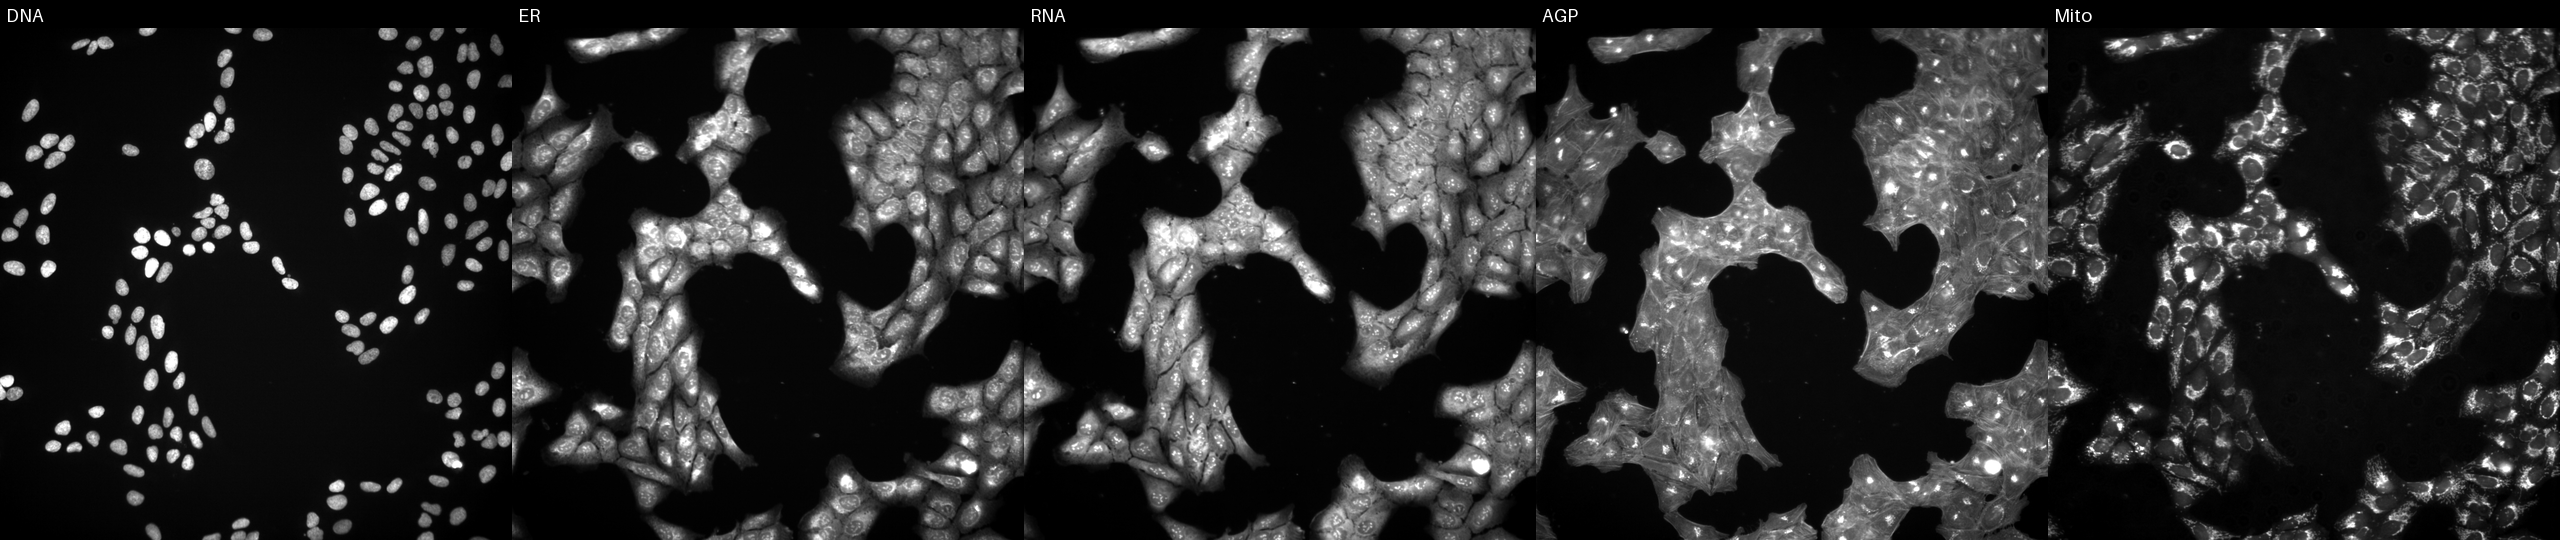
Five-channel Cell Painting image of U2OS cells exposed to a small-molecule compound (InChIKey BTIBWAOCLJARHL-UHFFFAOYSA-N). From left to right: DNA (nuclei); ER (endoplasmic reticulum); RNA (nucleoli and cytoplasmic RNA); AGP (actin cytoskeleton, Golgi, and plasma membrane); Mito (mitochondria).